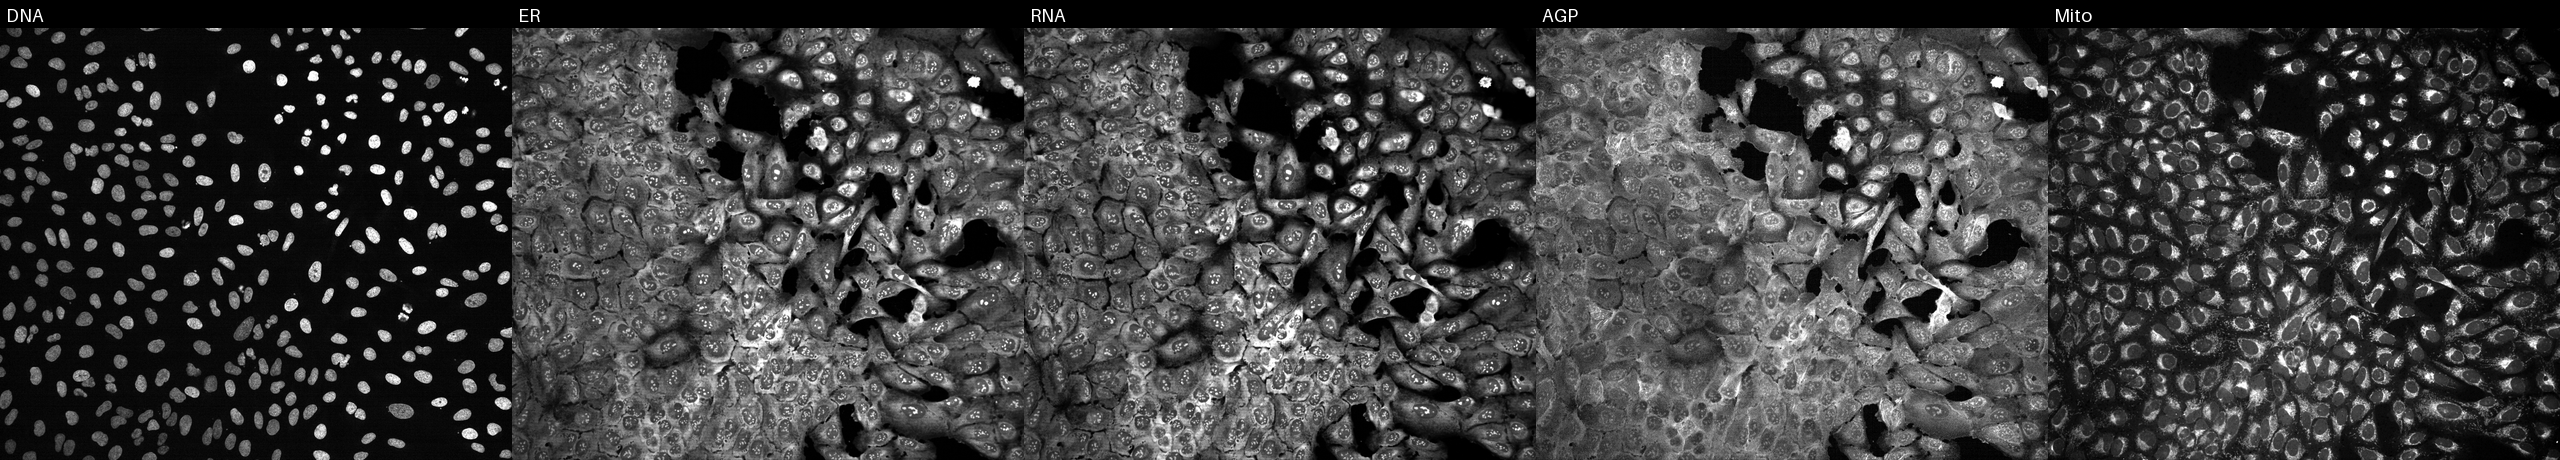
From left to right: DNA, ER, RNA, AGP, and Mito. U2OS osteosarcoma cells with TAPBP knocked out by CRISPR (JUMP id JCP2022_806954). Cell Painting assay, JUMP-CP dataset.